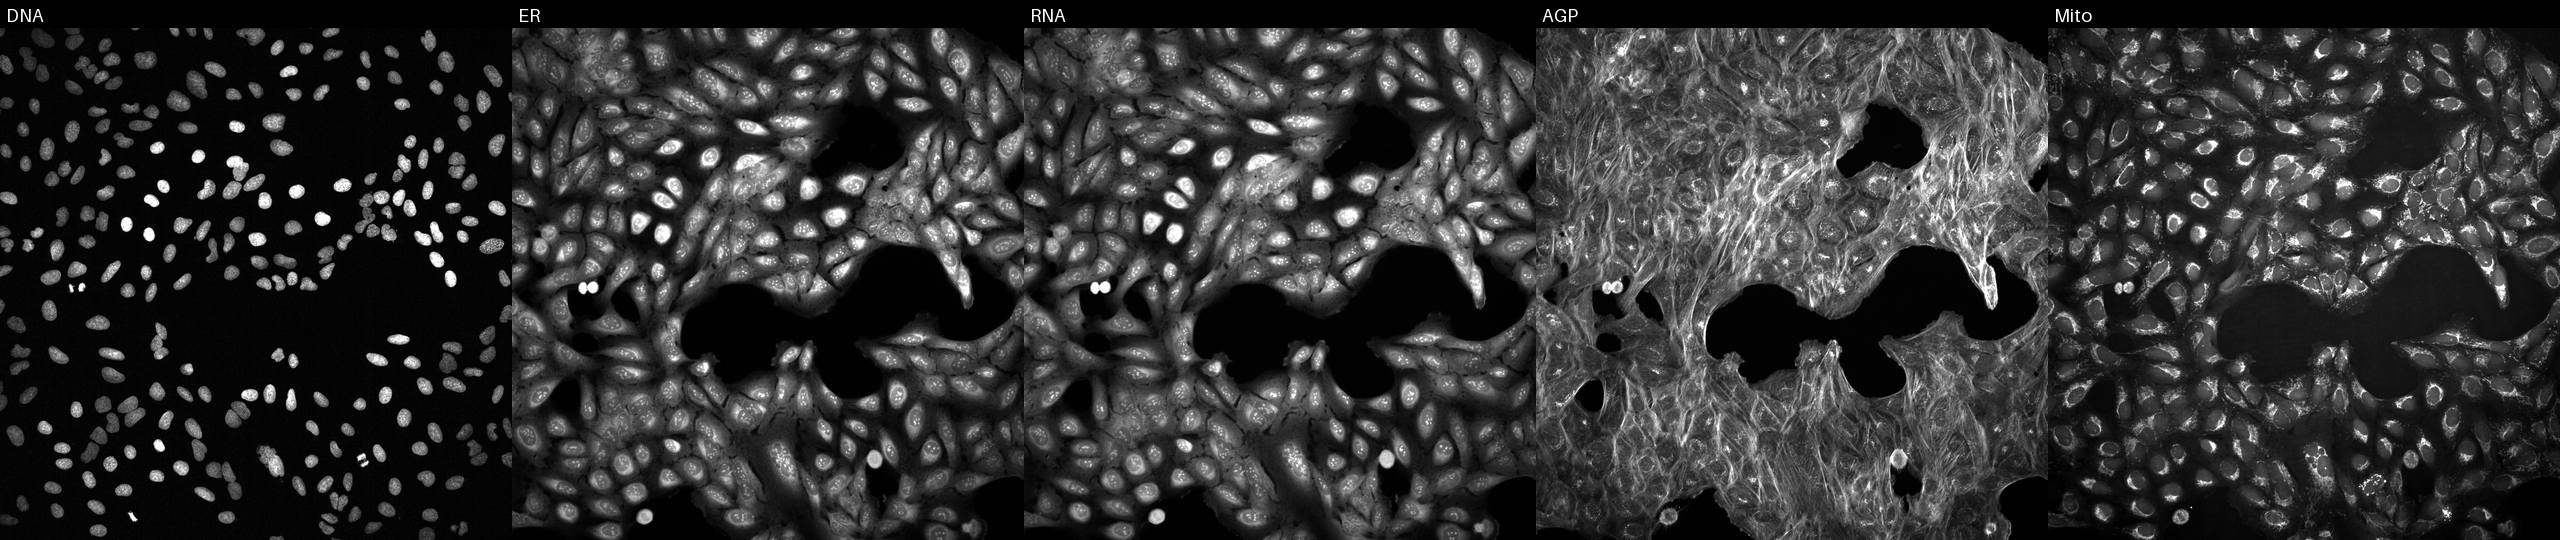
High-content fluorescence microscopy (Cell Painting). Cell line: U2OS. Perturbation: exposed to DMSO alone as a negative control. Channels (left→right): DNA, ER, RNA, AGP, and Mito.